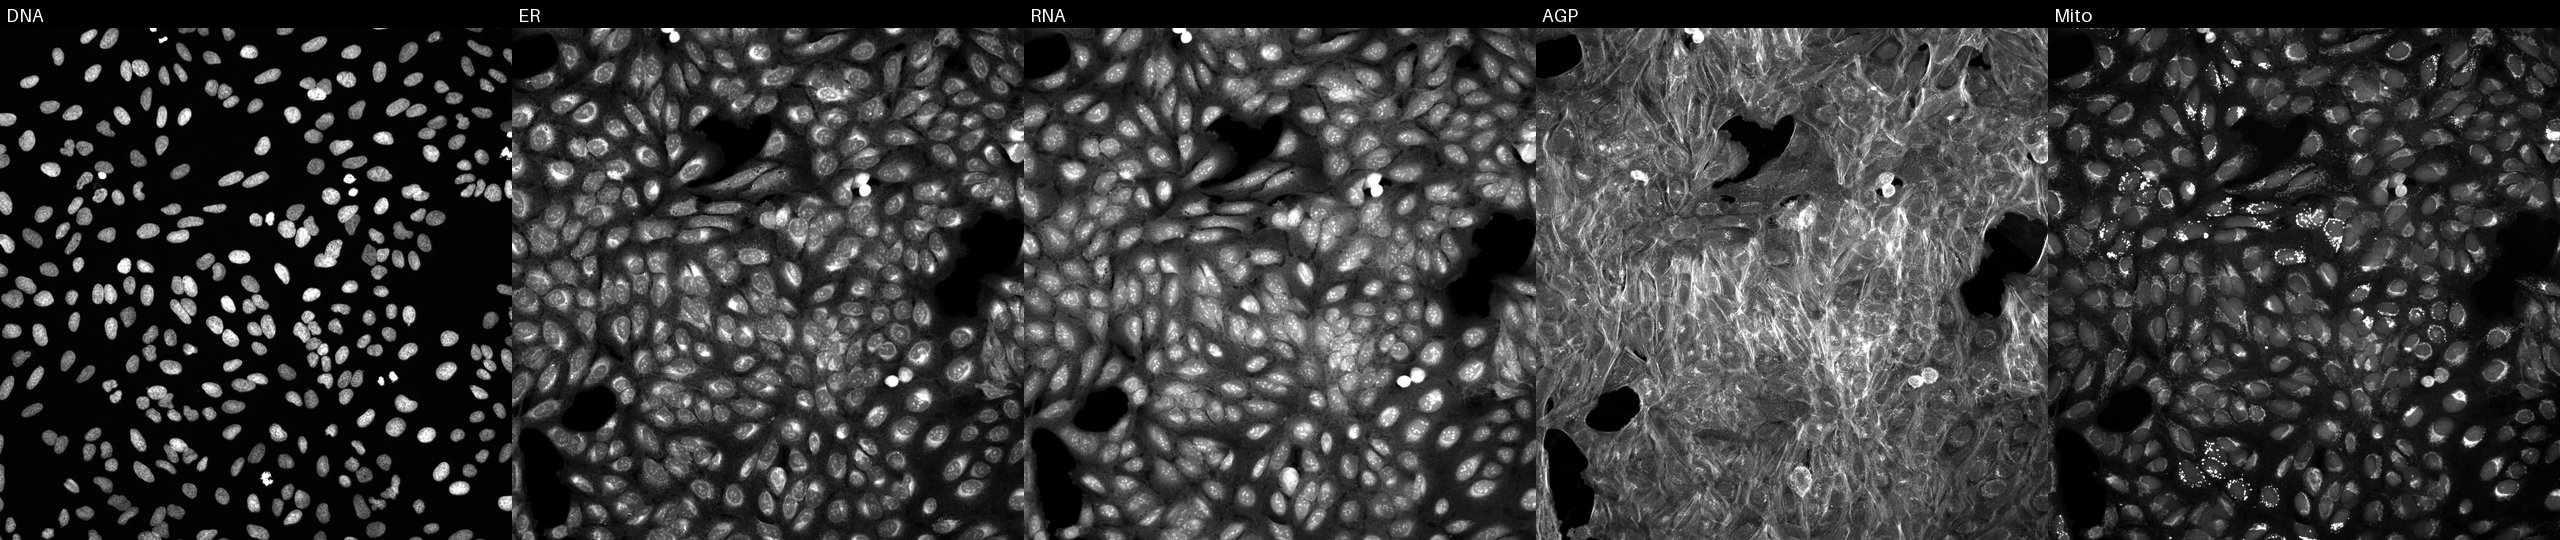
High-content fluorescence microscopy (Cell Painting). Cell line: U2OS. Perturbation: treated with a small-molecule compound (InChIKey FHPOTBQOUBMMCI-UHFFFAOYSA-N). Channels (left→right): DNA, ER, RNA, AGP, and Mito.